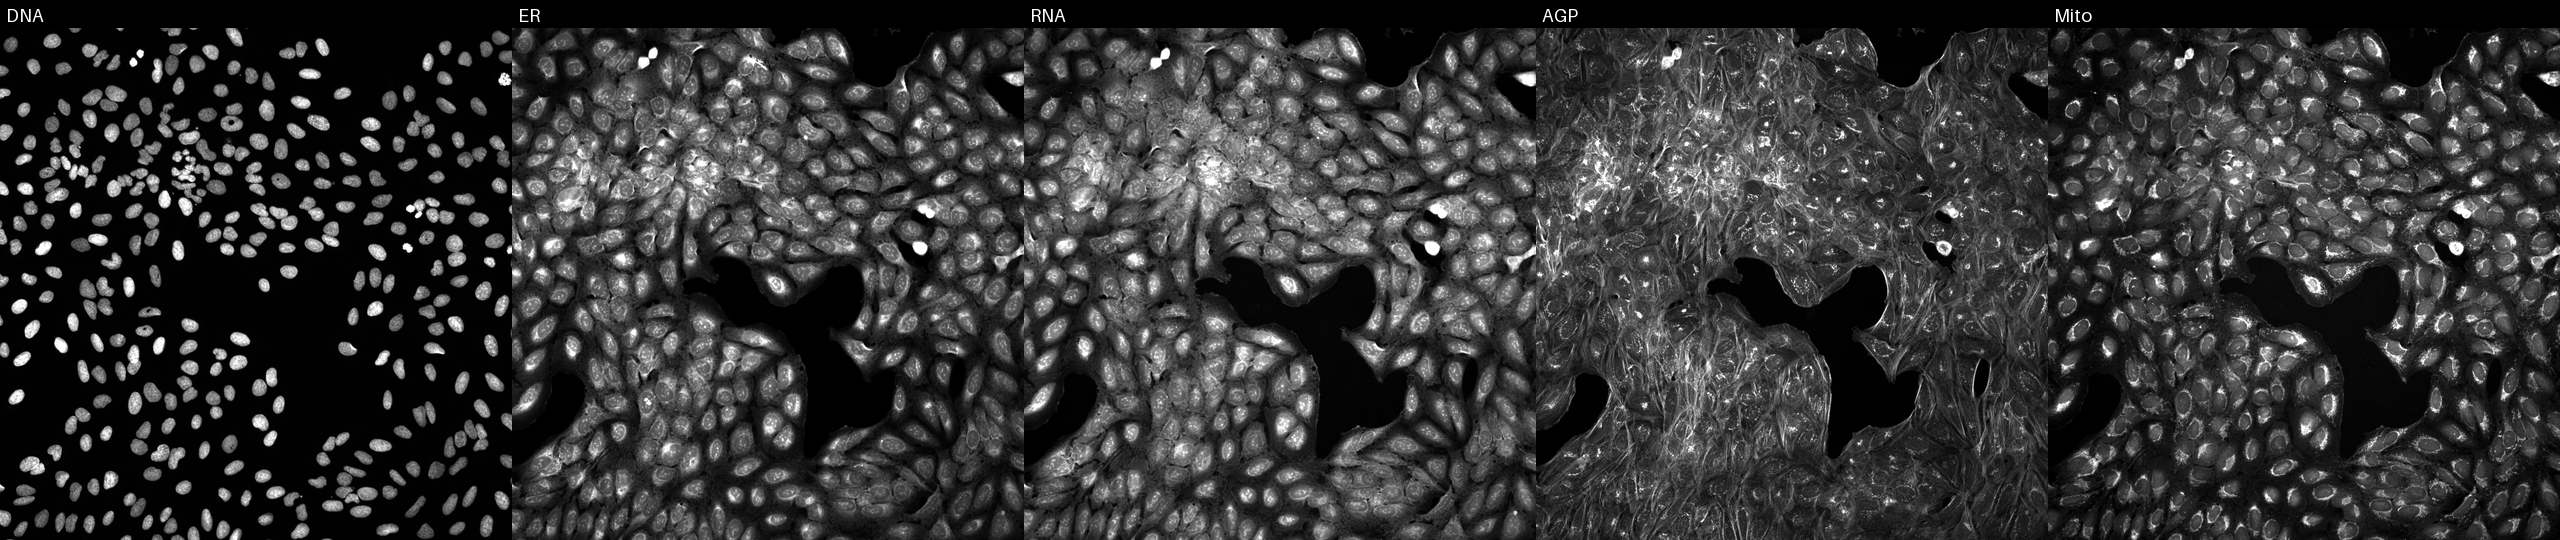
Five-channel Cell Painting image of U2OS cells treated with DMSO vehicle only (negative control) (JUMP id JCP2022_033924). The five panels, left to right, show DNA (nuclei); ER (endoplasmic reticulum); RNA (nucleoli and cytoplasmic RNA); AGP (actin cytoskeleton, Golgi, and plasma membrane); Mito (mitochondria).